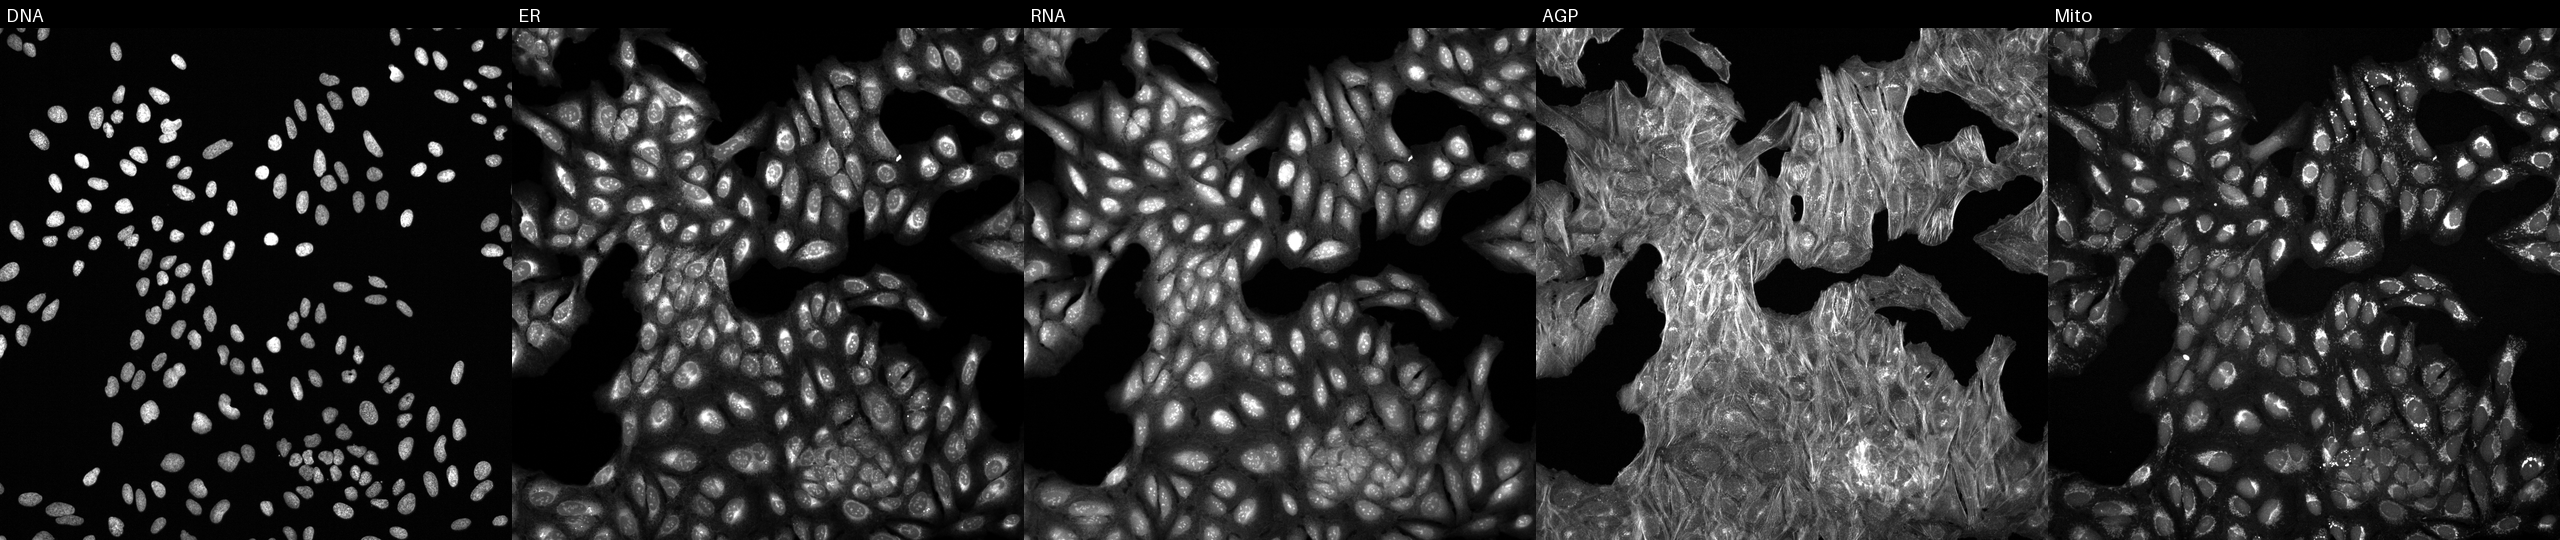
U2OS cells, Cell Painting assay, perturbed with a small-molecule compound. The five panels, left to right, show Hoechst 33342, concanavalin A, SYTO 14, phalloidin and WGA, MitoTracker. Each panel is percentile-stretched 16-bit fluorescence.